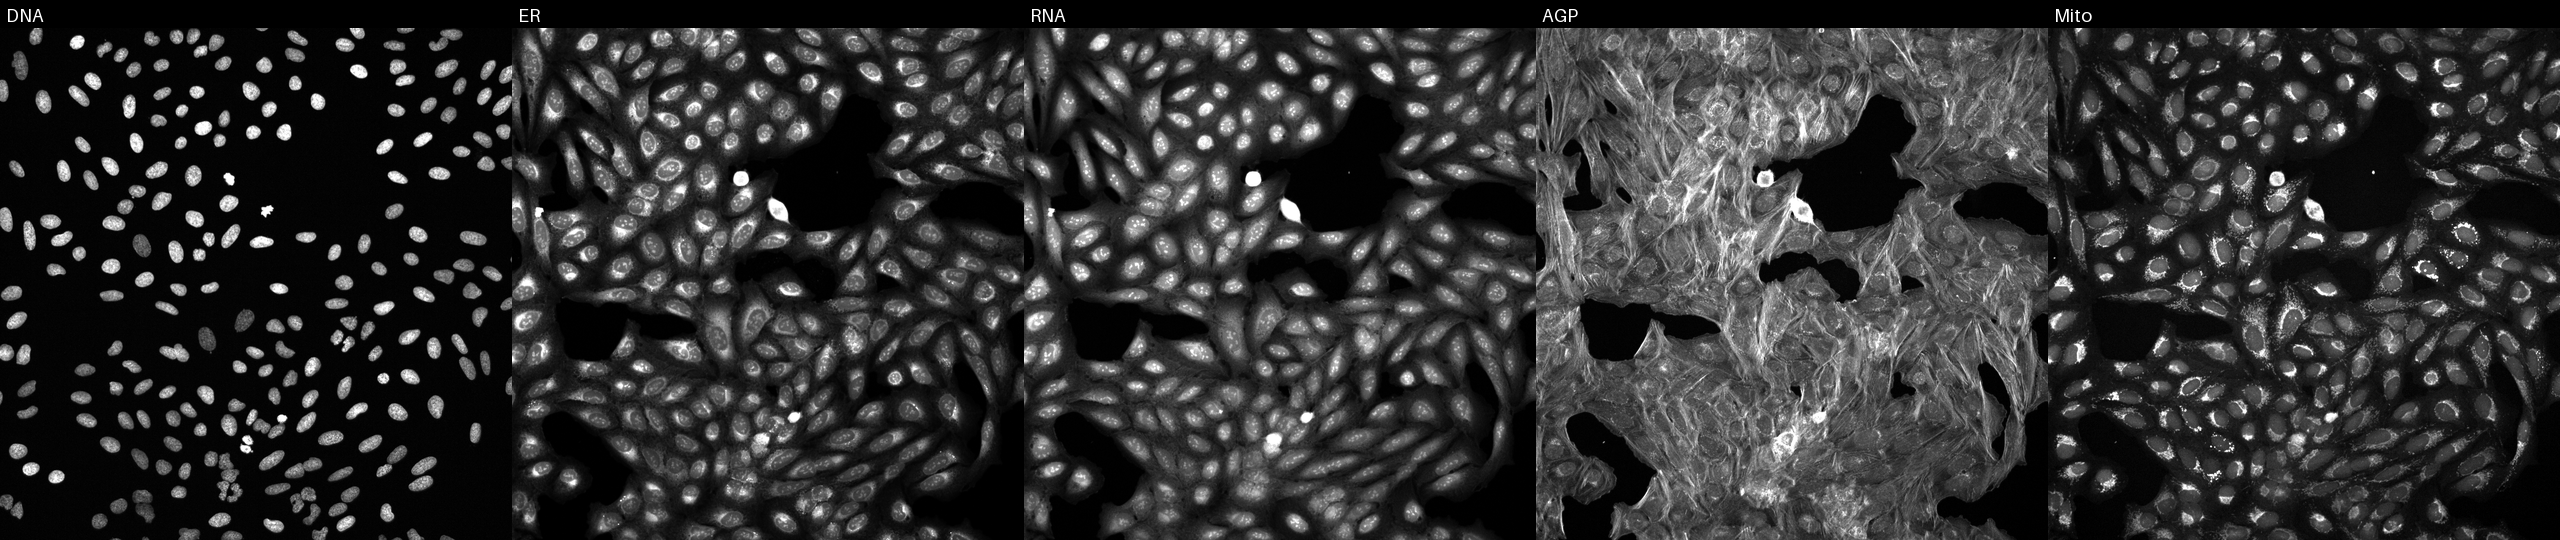
High-content fluorescence microscopy (Cell Painting). Cell line: U2OS. Perturbation: exposed to a small-molecule compound. From left to right: Hoechst 33342, concanavalin A, SYTO 14, phalloidin and WGA, MitoTracker. Source 6, plate 110000293093, well N11.